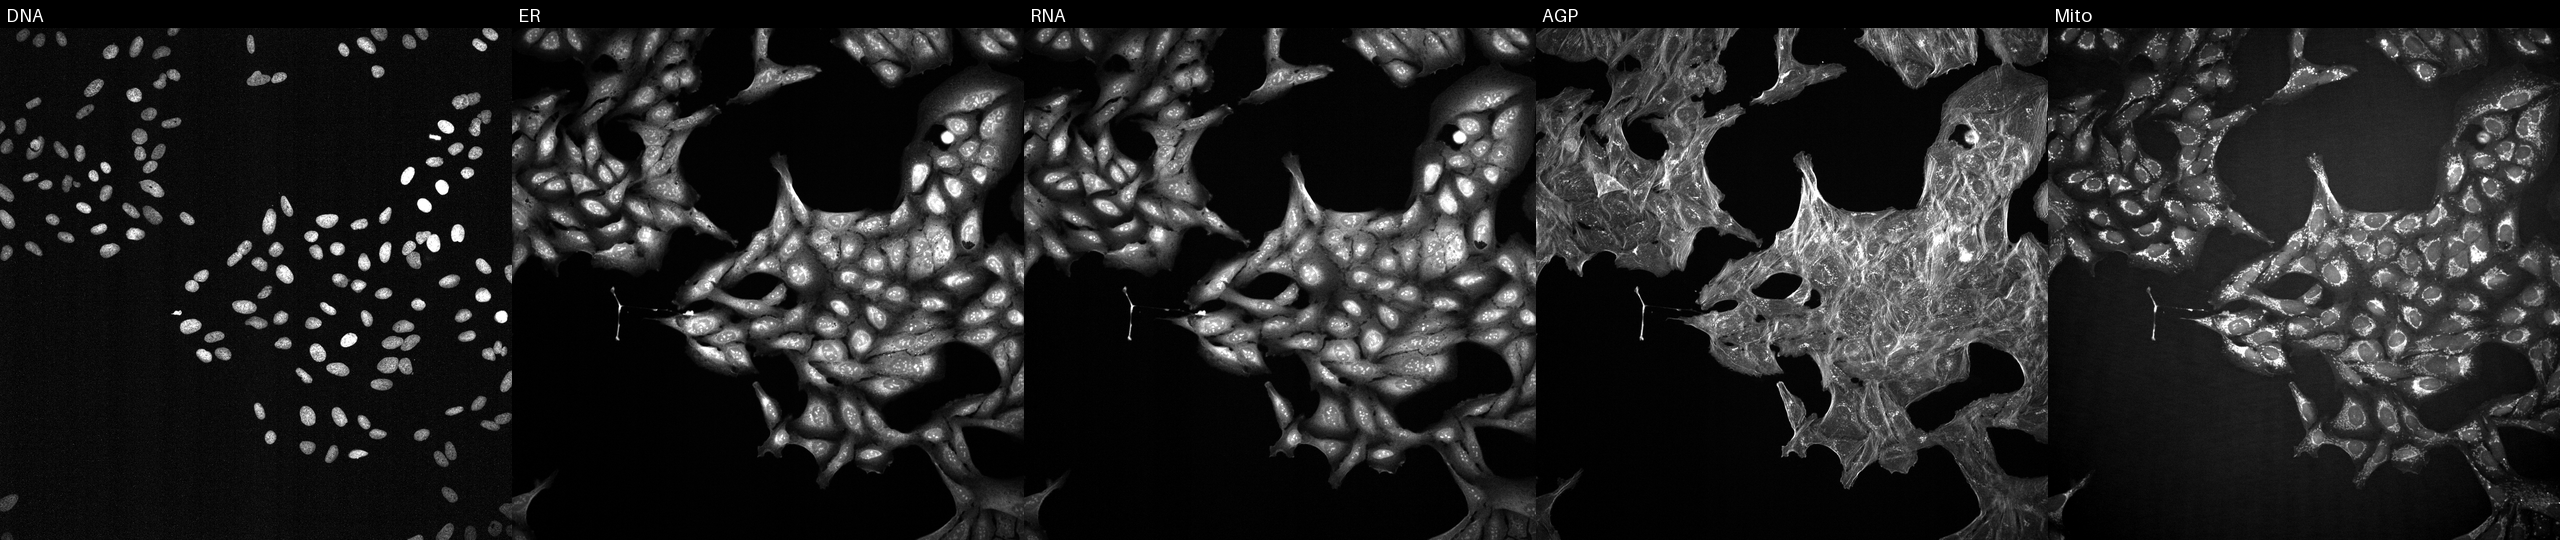
Five-channel Cell Painting image of U2OS cells treated with a small-molecule compound (InChIKey XFILPEOLDIKJHX-UHFFFAOYSA-N). Channels (left→right): Hoechst 33342, concanavalin A, SYTO 14, phalloidin and WGA, MitoTracker. Source 2, plate 1053599503, well G20.